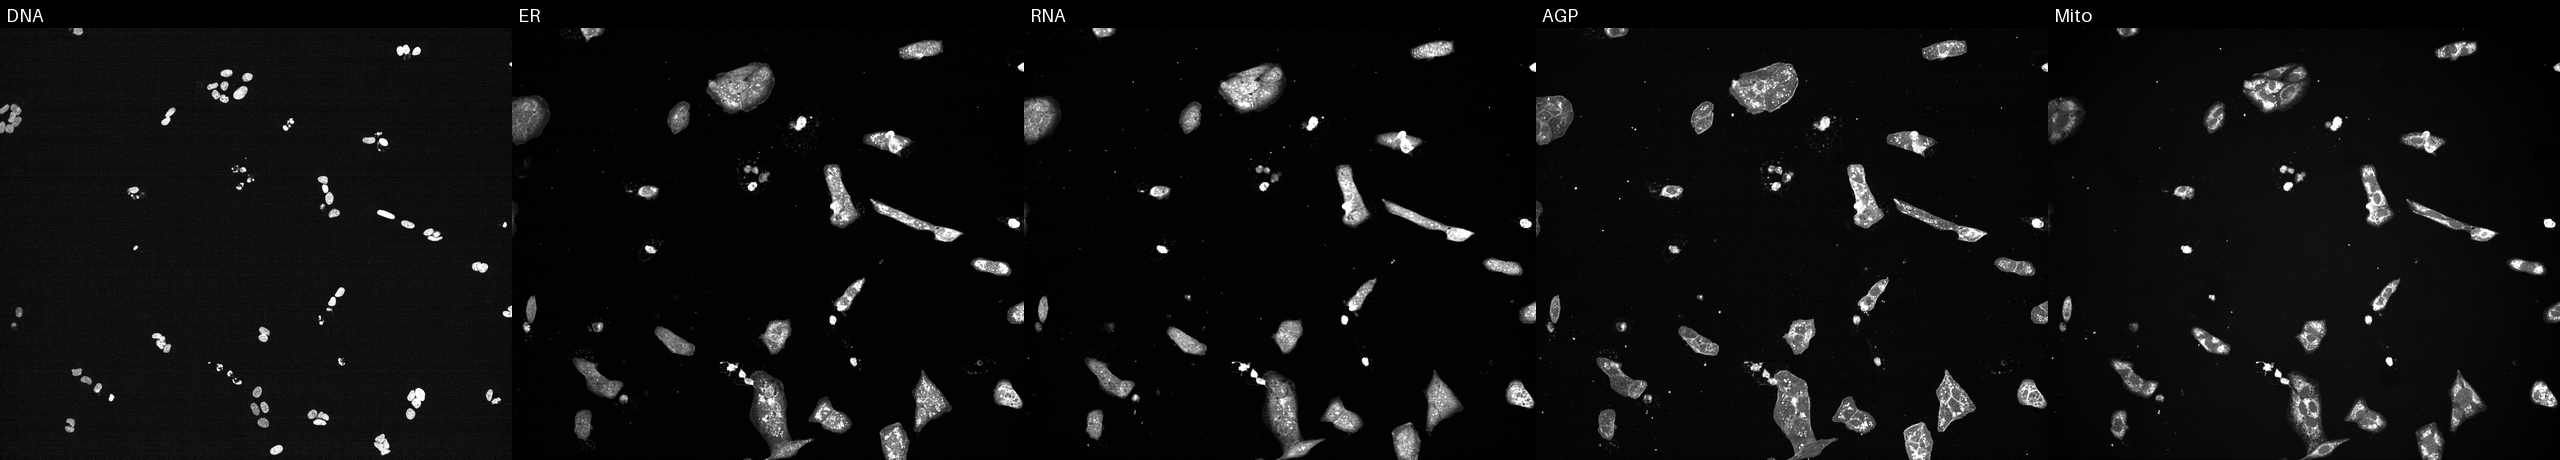
High-content fluorescence microscopy (Cell Painting). Cell line: U2OS. Perturbation: perturbed with a small-molecule compound (InChIKey NBTNHSGBRGTFJS-UHFFFAOYSA-N). Channels (left→right): DNA (nuclei); ER (endoplasmic reticulum); RNA (nucleoli and cytoplasmic RNA); AGP (actin cytoskeleton, Golgi, and plasma membrane); Mito (mitochondria). Source 7, plate CP2-SC1-25, well K01.